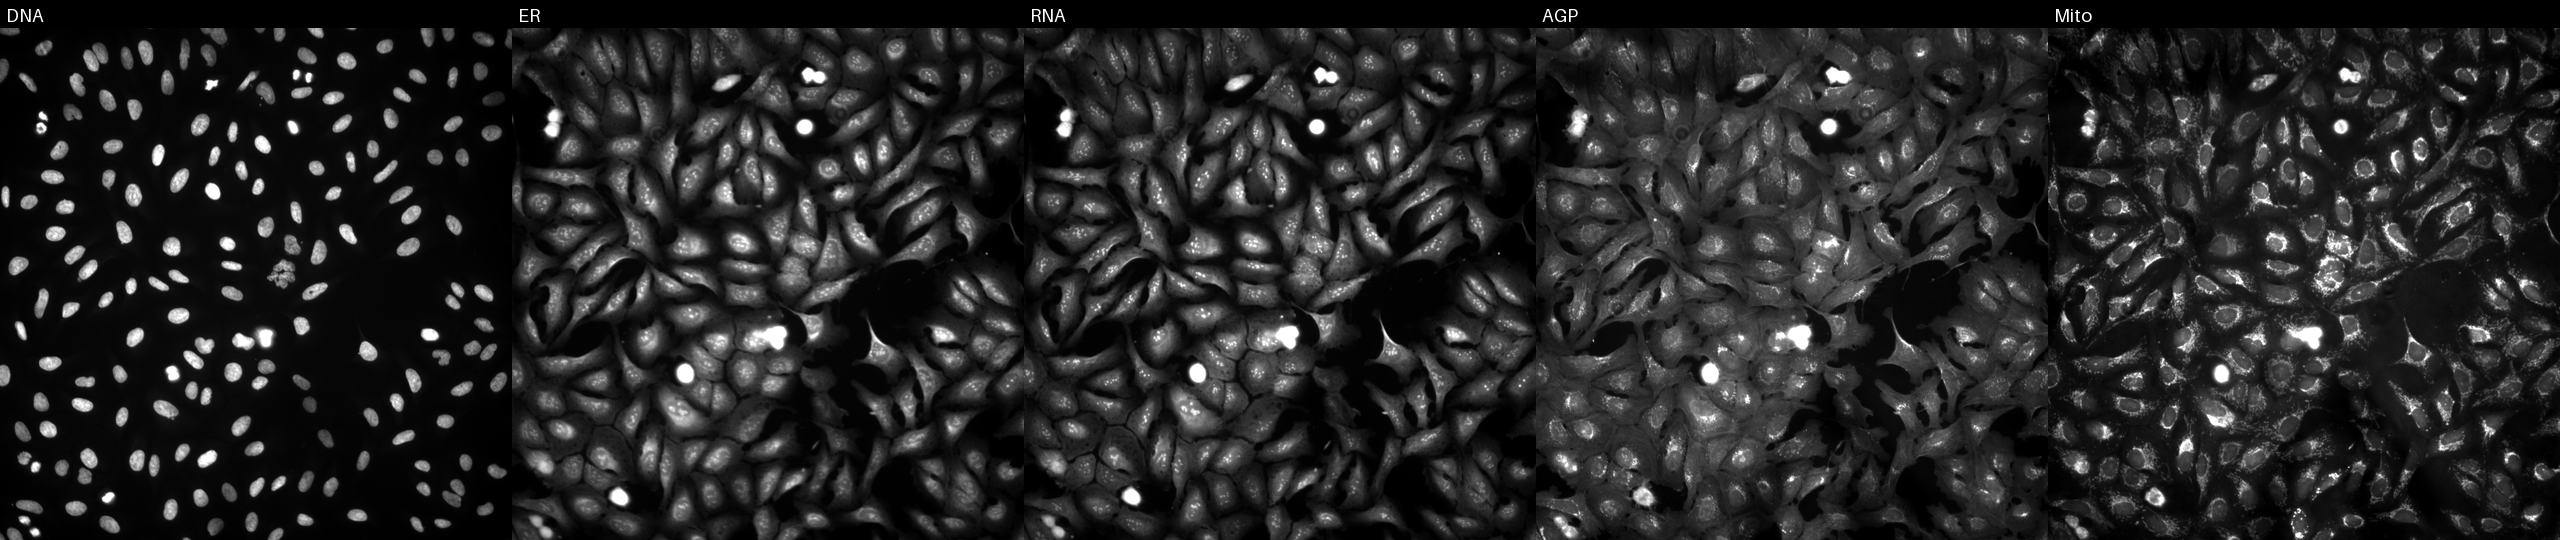
Five-channel Cell Painting image of U2OS cells transduced with an ORF construct for GNL1. The five panels, left to right, show DNA (nuclei); ER (endoplasmic reticulum); RNA (nucleoli and cytoplasmic RNA); AGP (actin cytoskeleton, Golgi, and plasma membrane); Mito (mitochondria). Source 4, plate BR00121543, well A02.